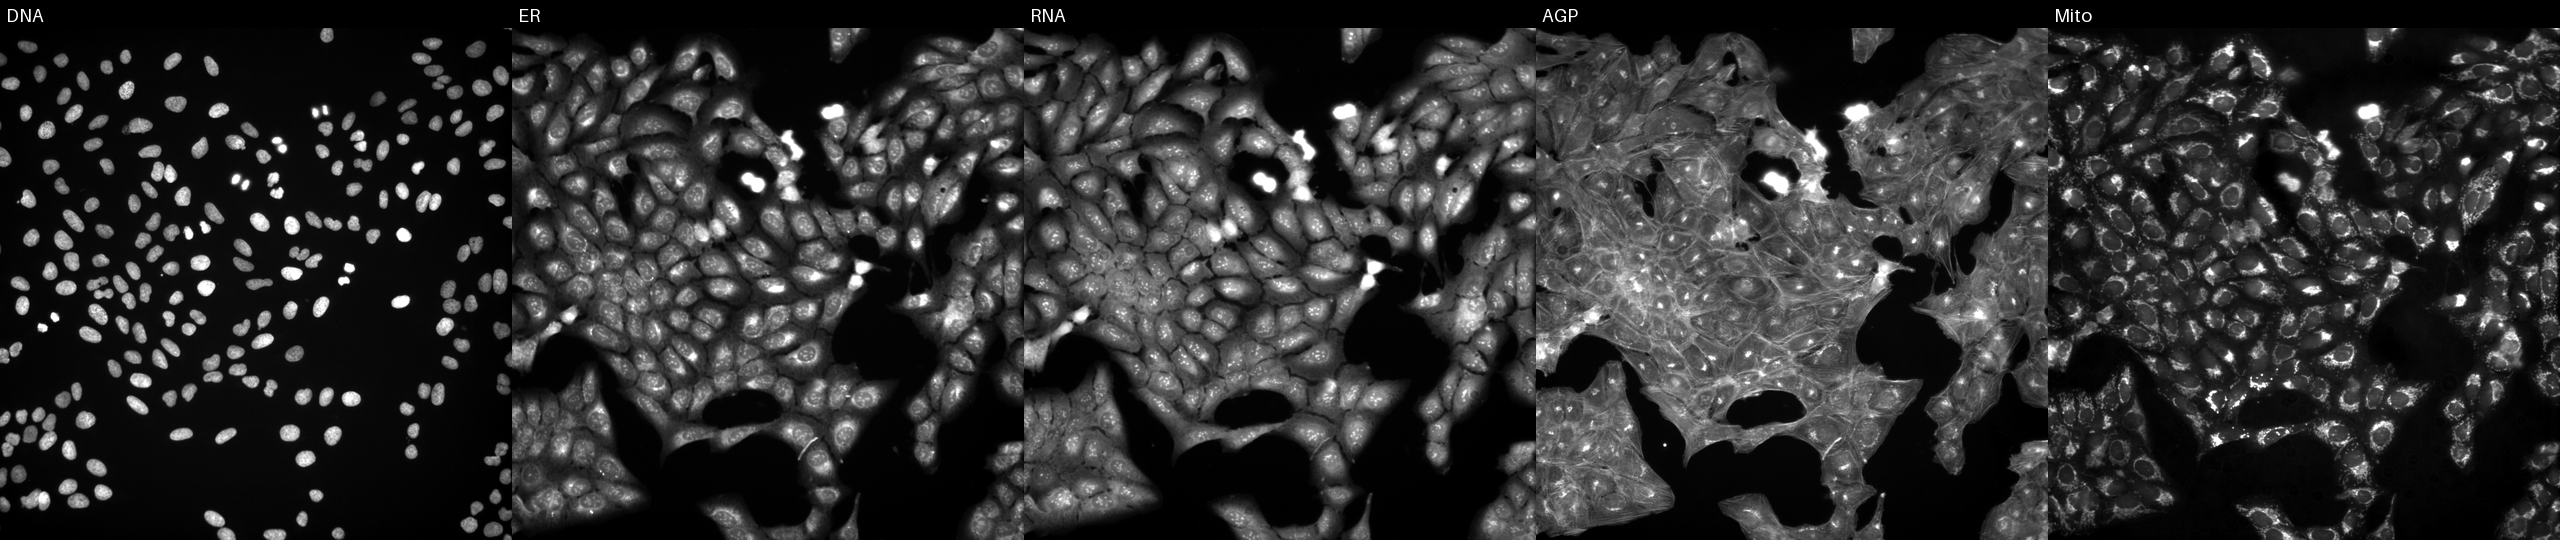
U2OS cells, Cell Painting assay, exposed to a small-molecule compound [SMILES: Cc1cccc(Oc2nc3c(C)cccn3c(=O)c2C=C(C#N)c2nc3ccccc3s2)c1]. Panels show, left to right, DNA (nuclei); ER (endoplasmic reticulum); RNA (nucleoli and cytoplasmic RNA); AGP (actin cytoskeleton, Golgi, and plasma membrane); Mito (mitochondria). Each panel is percentile-stretched 16-bit fluorescence.